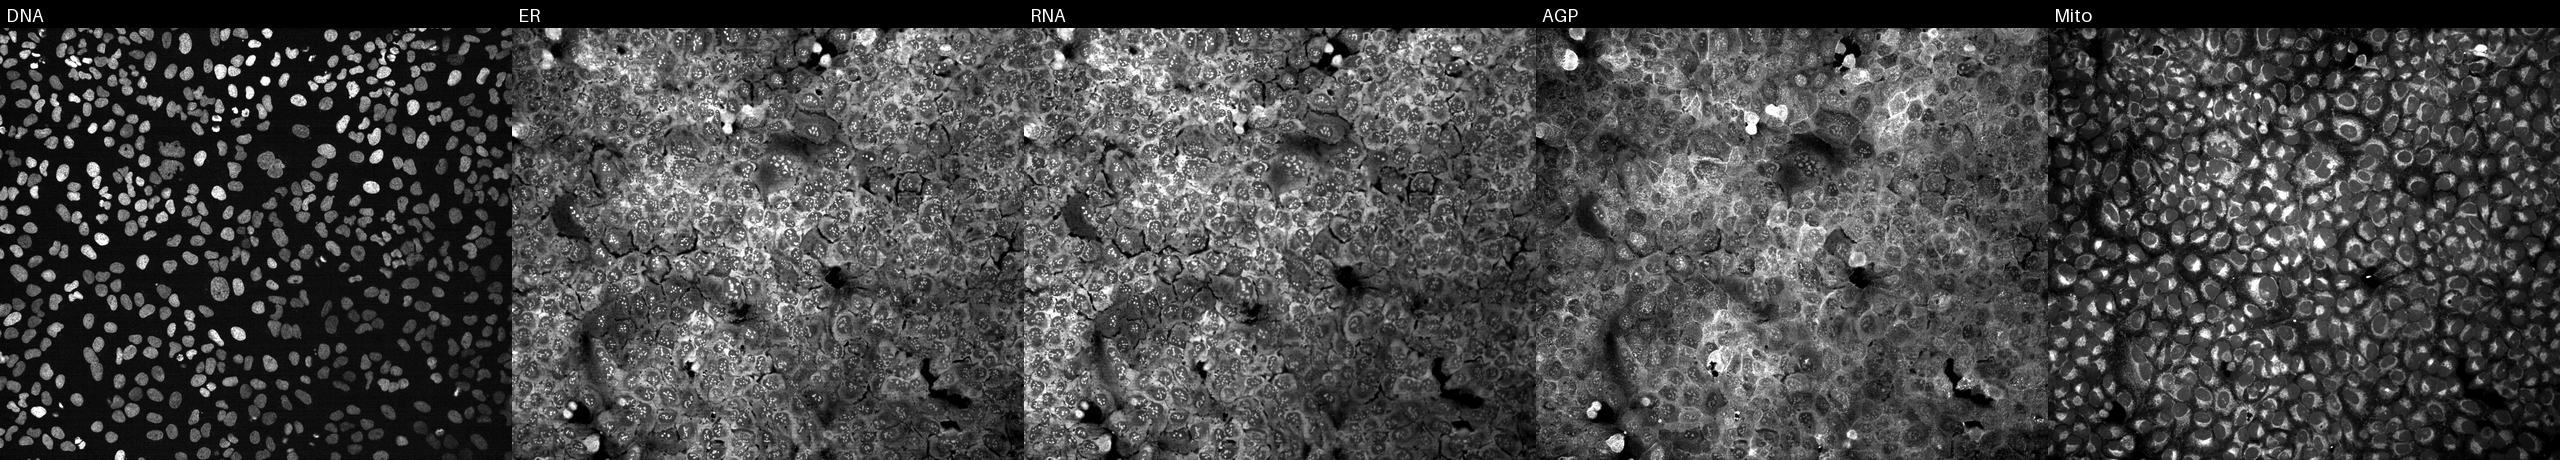
JUMP Cell Painting — CRISPR plate. U2OS cells CRISPR-edited to disrupt GBGT1 (JUMP id JCP2022_802630). From left to right: Hoechst 33342, concanavalin A, SYTO 14, phalloidin and WGA, MitoTracker. Source 13, plate CP-CC9-R4-04, well L22.